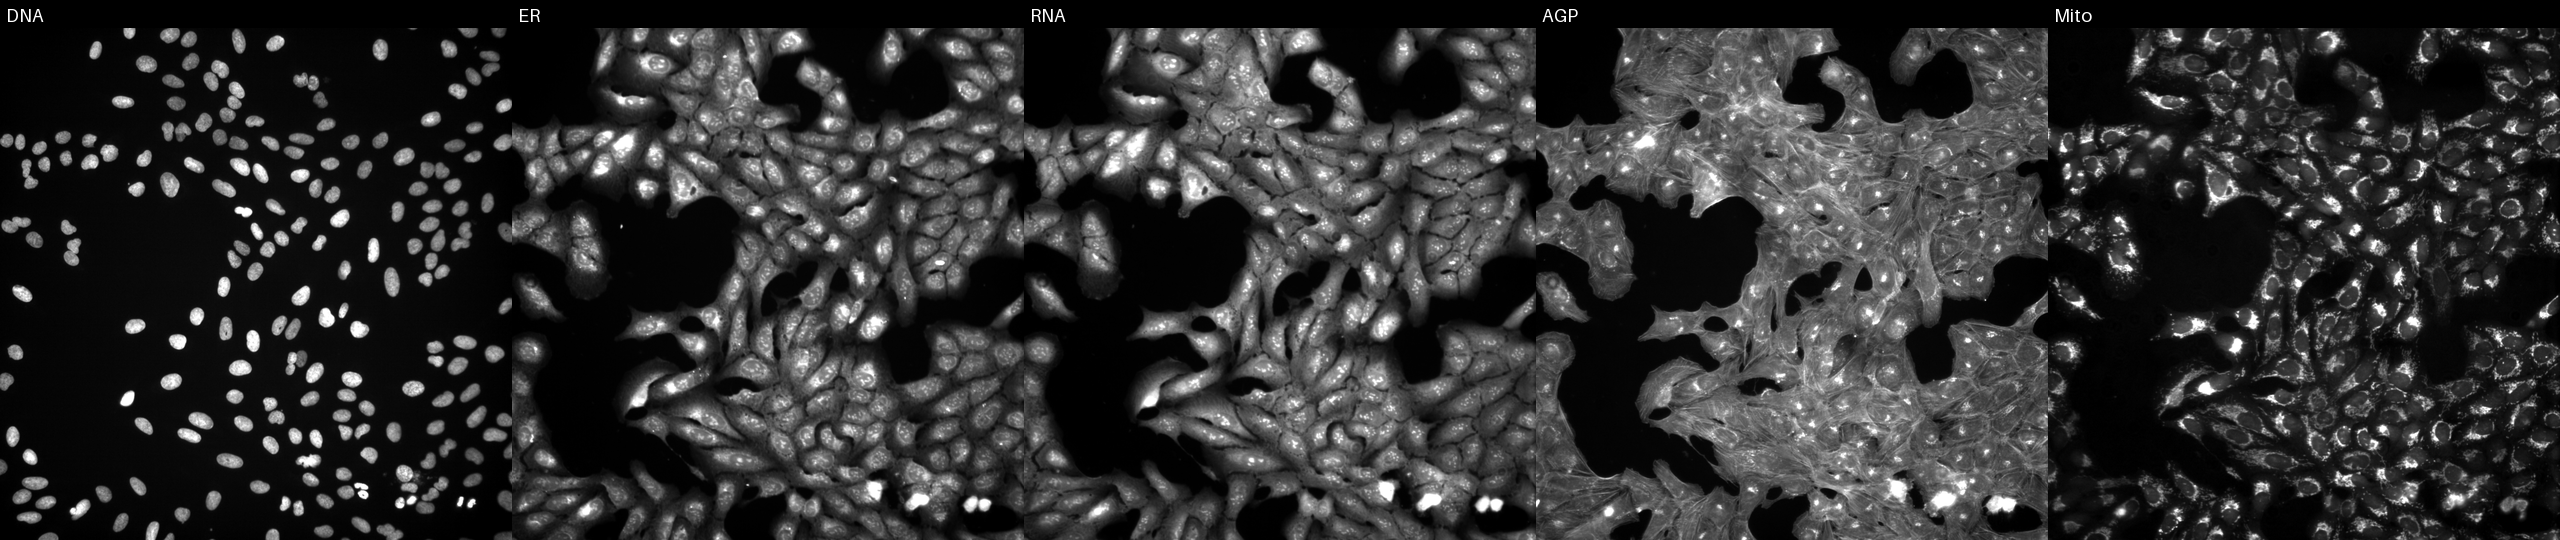
Five-channel Cell Painting image of U2OS cells exposed to a small-molecule compound (InChIKey BNFRJXLZYUTIII-UHFFFAOYSA-N) (JUMP id JCP2022_007419). Channels (left→right): DNA (nuclei); ER (endoplasmic reticulum); RNA (nucleoli and cytoplasmic RNA); AGP (actin cytoskeleton, Golgi, and plasma membrane); Mito (mitochondria). Source 3, plate JCPQC053, well F03.